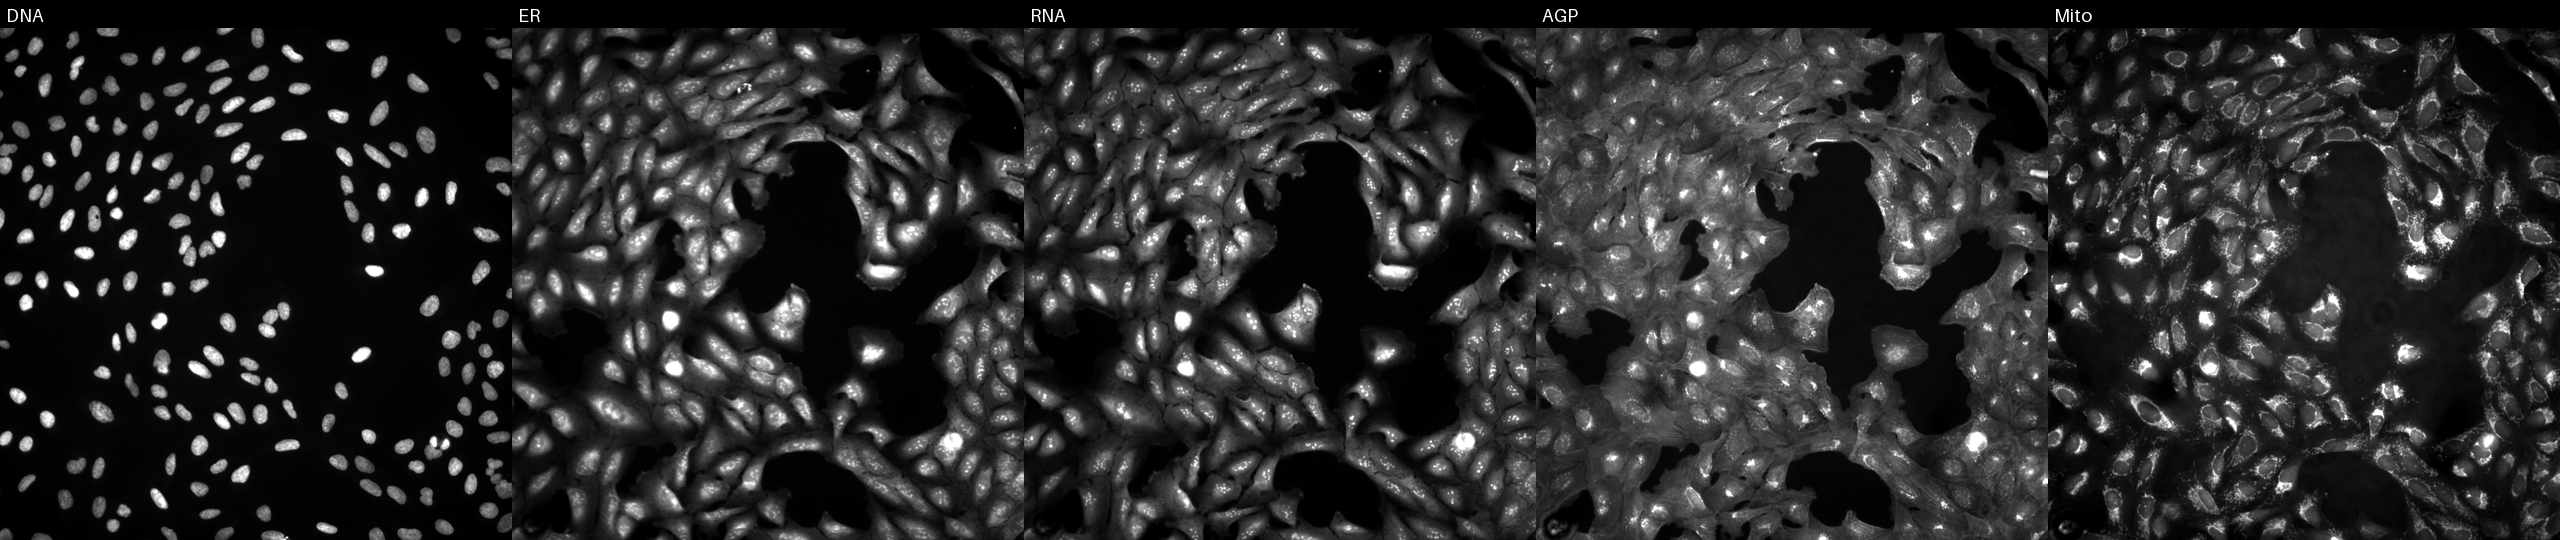
High-content fluorescence microscopy (Cell Painting). Cell line: U2OS. Perturbation: in an empty control well (no perturbation) (JUMP id JCP2022_999999). The five panels, left to right, show Hoechst 33342, concanavalin A, SYTO 14, phalloidin and WGA, MitoTracker.